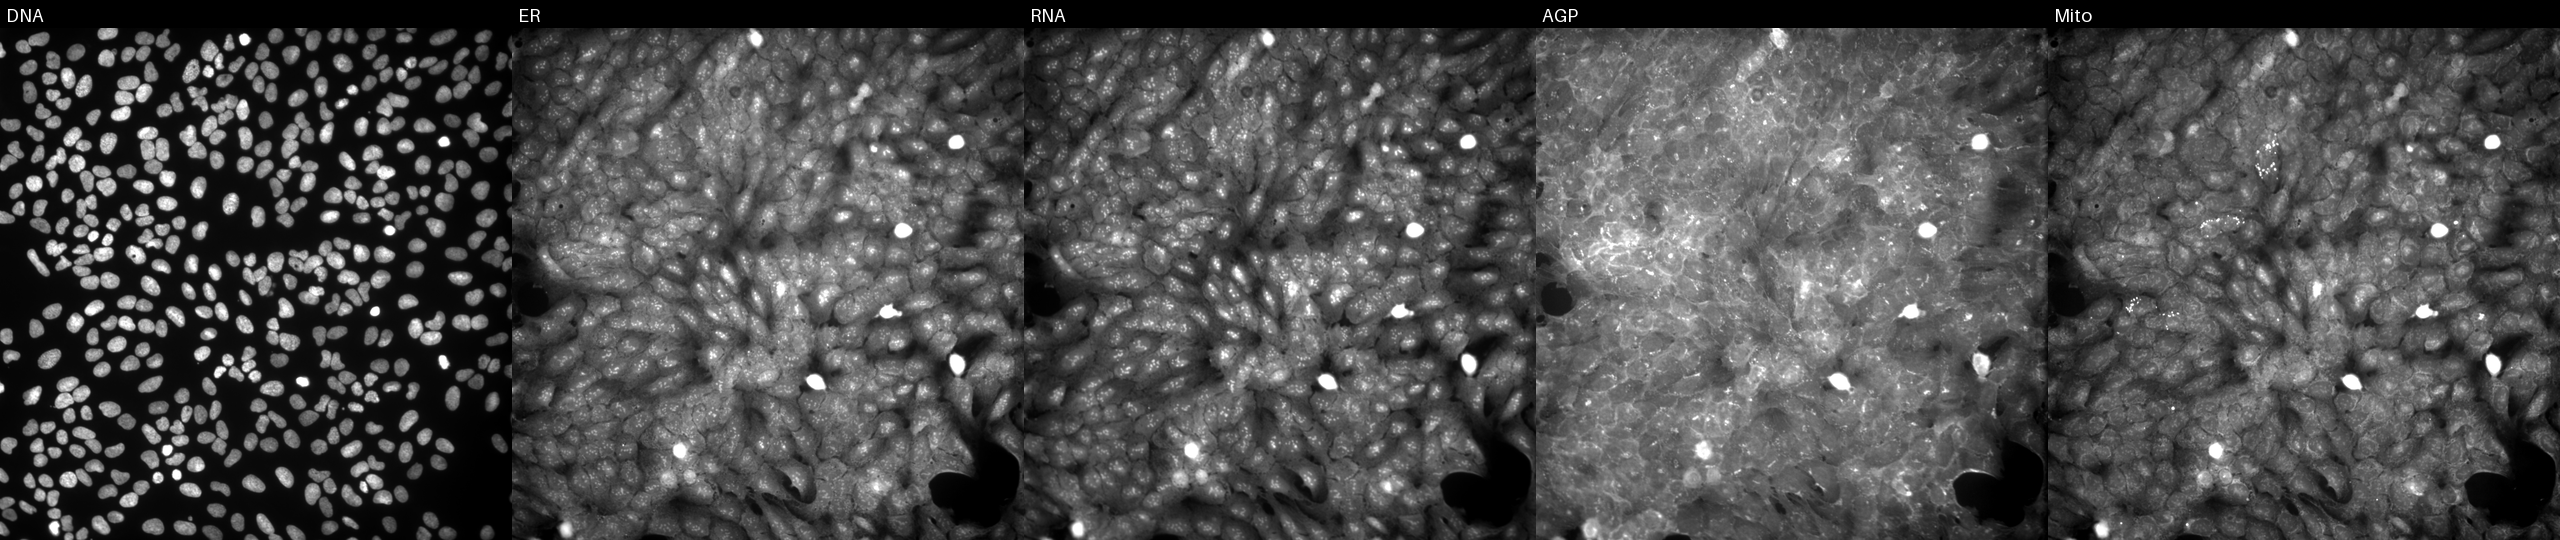
JUMP Cell Painting — COMPOUND plate. U2OS cells treated with dexamethasone (positive-control compound) (JUMP id JCP2022_025848). The five panels, left to right, show DNA (nuclei); ER (endoplasmic reticulum); RNA (nucleoli and cytoplasmic RNA); AGP (actin cytoskeleton, Golgi, and plasma membrane); Mito (mitochondria). Source 9, plate GR00003381, well S25.